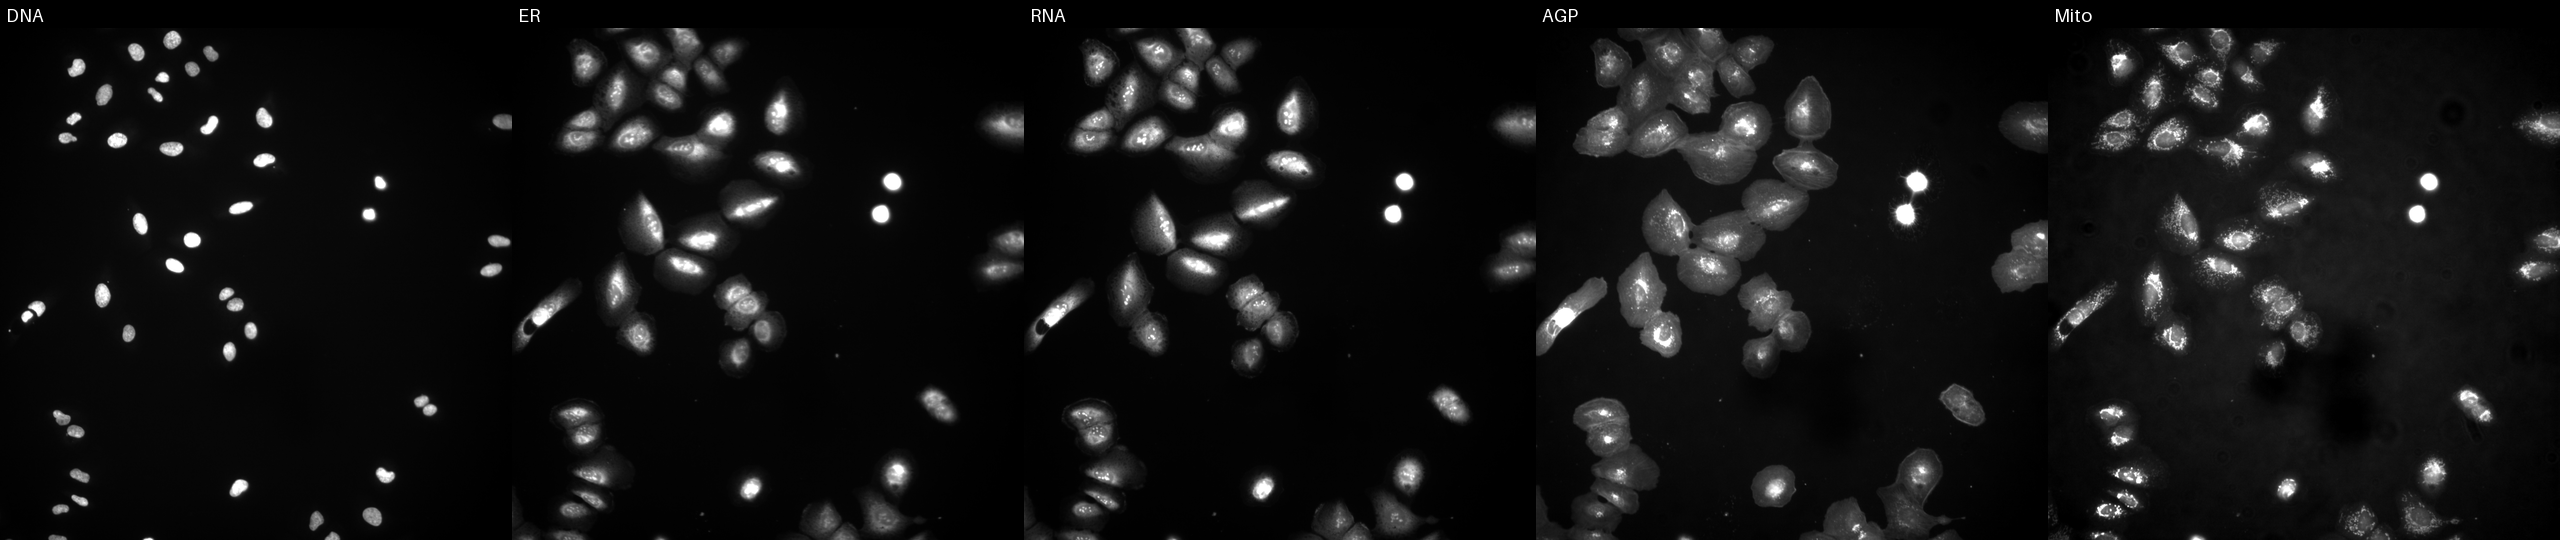
JUMP Cell Painting — ORF plate. U2OS cells overexpressing CRB3 via ORF transduction. From left to right: DNA (nuclei); ER (endoplasmic reticulum); RNA (nucleoli and cytoplasmic RNA); AGP (actin cytoskeleton, Golgi, and plasma membrane); Mito (mitochondria). Source 4, plate BR00124790, well I15.